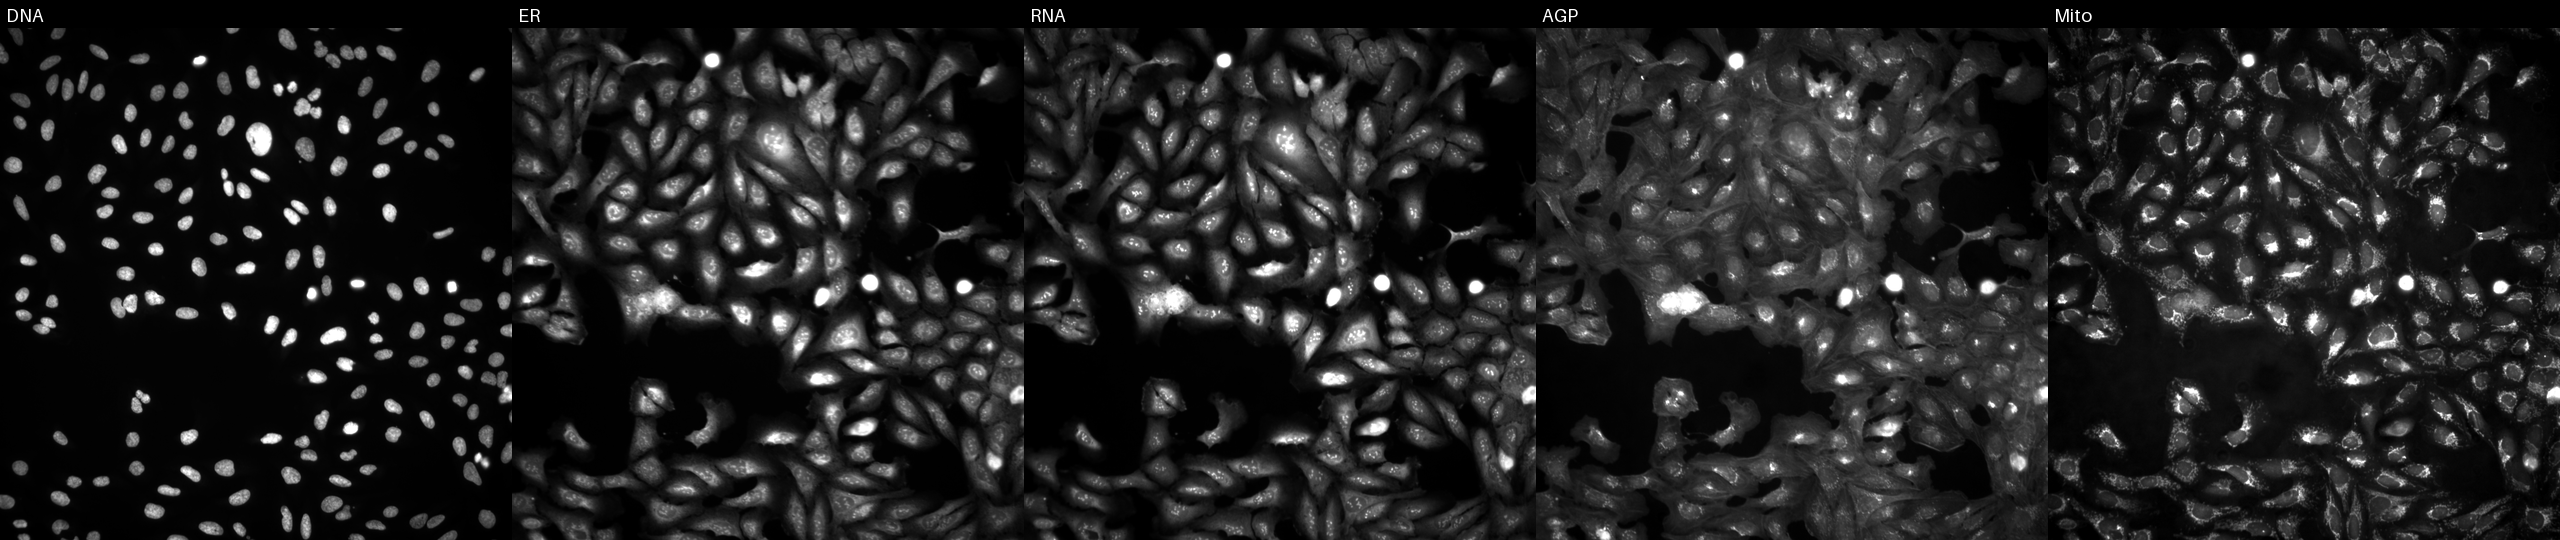
Panels show, left to right, DNA, ER, RNA, AGP, and Mito. U2OS osteosarcoma cells untreated (empty-well control) (JUMP id JCP2022_999999). Cell Painting assay, JUMP-CP dataset.